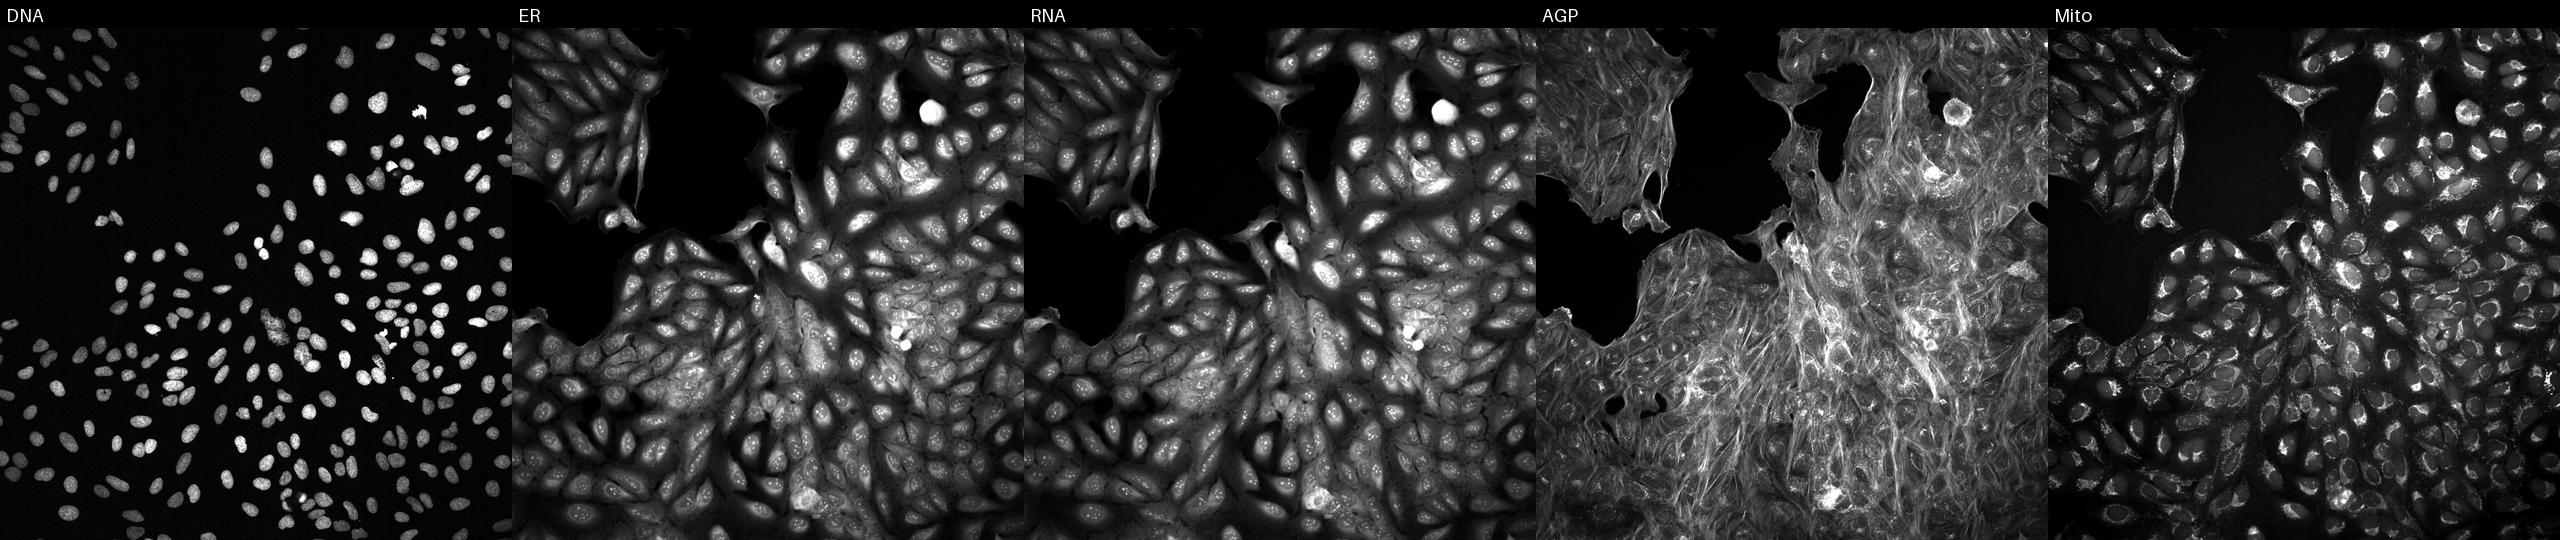
This image strip shows the five Cell Painting channels for a single field of U2OS cells exposed to a small-molecule compound. The five panels, left to right, show DNA (nuclei); ER (endoplasmic reticulum); RNA (nucleoli and cytoplasmic RNA); AGP (actin cytoskeleton, Golgi, and plasma membrane); Mito (mitochondria).